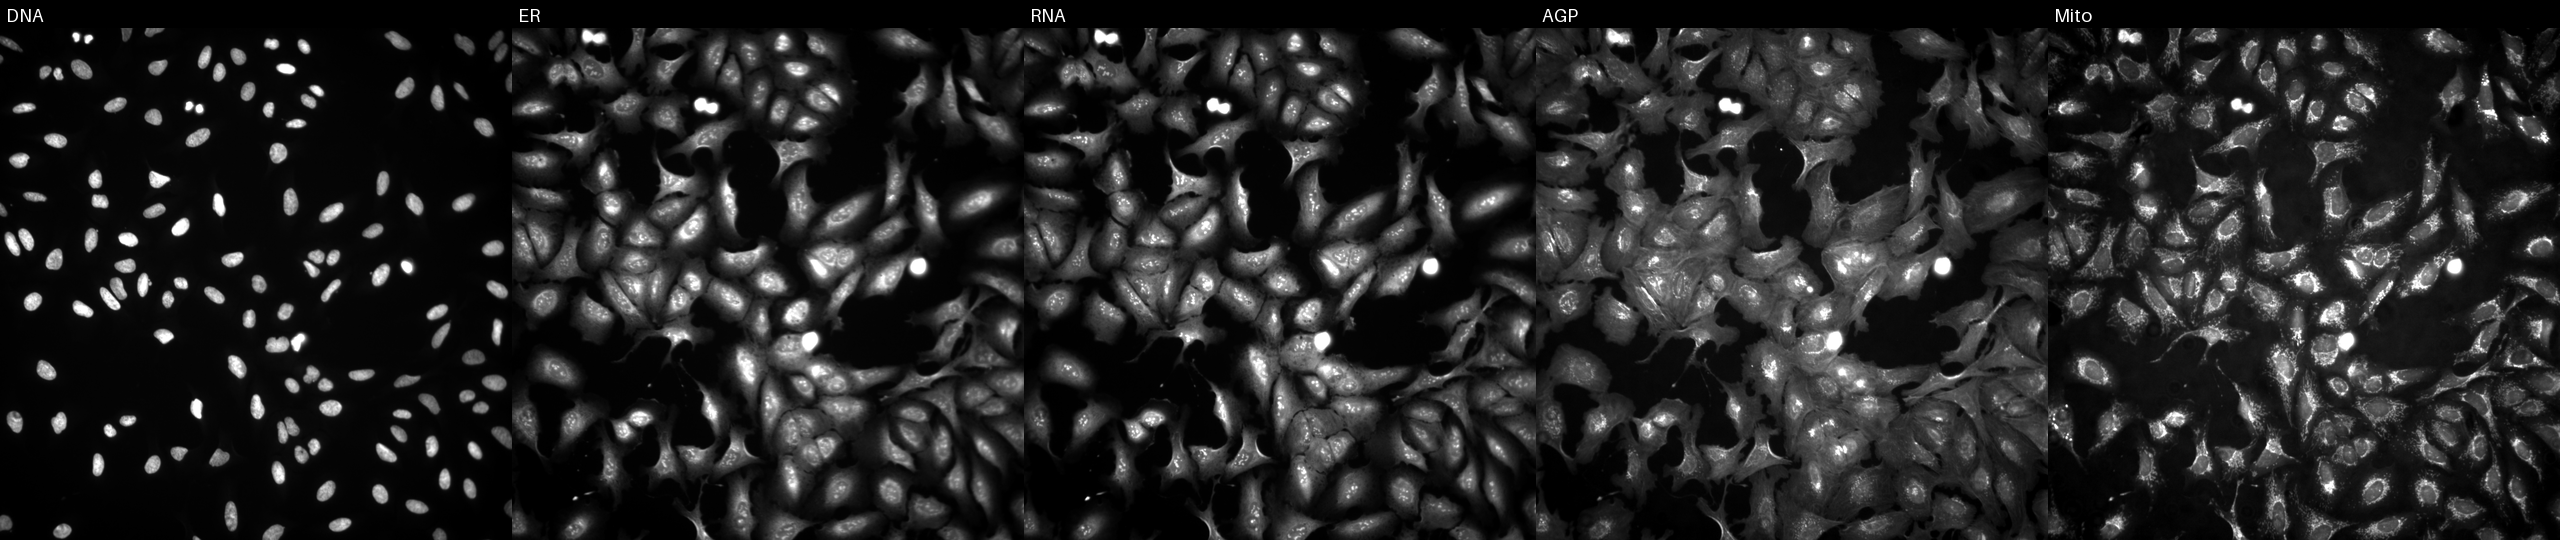
JUMP Cell Painting — ORF plate. U2OS cells transduced with an ORF construct for VAPA. Panels show, left to right, DNA, ER, RNA, AGP, and Mito.